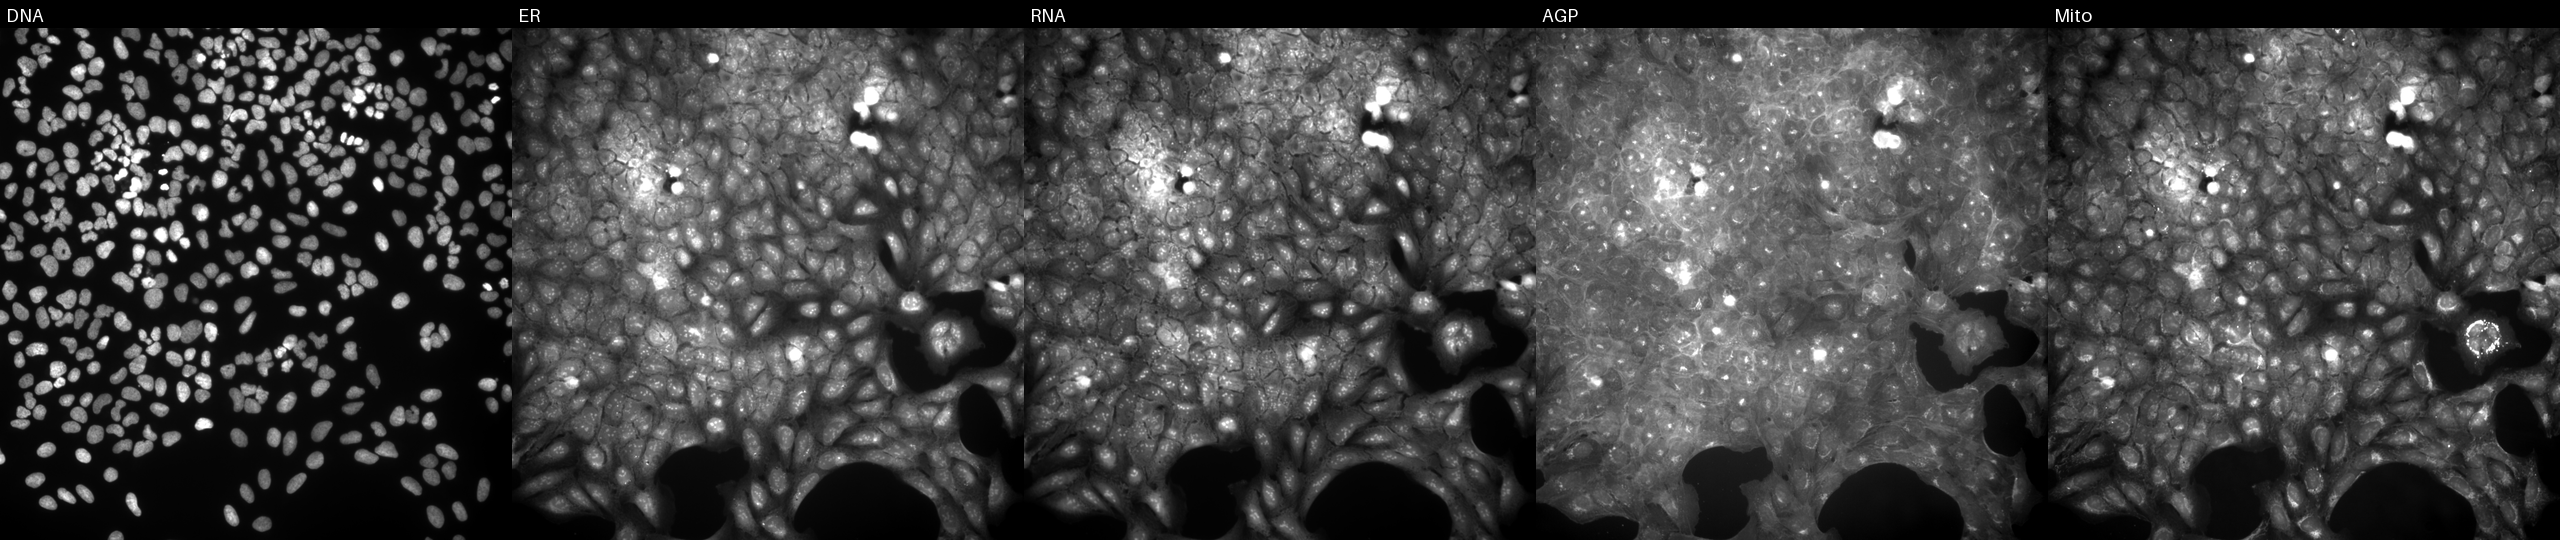
Channels (left→right): Hoechst 33342, concanavalin A, SYTO 14, phalloidin and WGA, MitoTracker. U2OS osteosarcoma cells exposed to DMSO alone as a negative control (JUMP id JCP2022_033924). Cell Painting assay, JUMP-CP dataset.